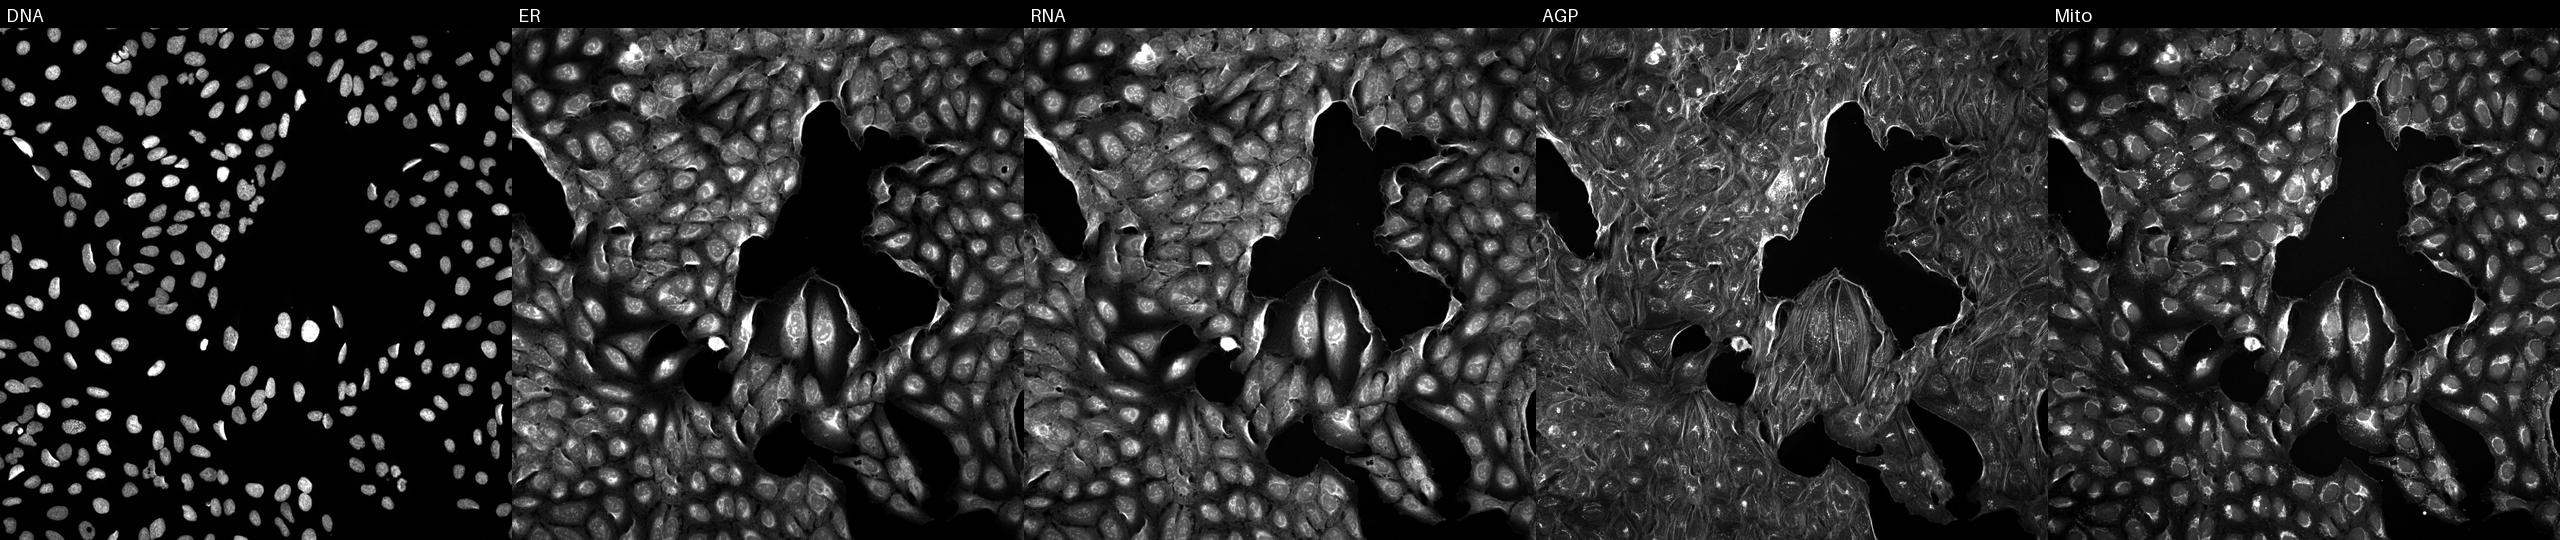
Channels (left→right): DNA, ER, RNA, AGP, and Mito. U2OS osteosarcoma cells treated with a small-molecule compound (InChIKey QVZCXCJXTMIDME-UHFFFAOYSA-N). Cell Painting assay, JUMP-CP dataset. Source 5, plate ACPJUM051, well L14.